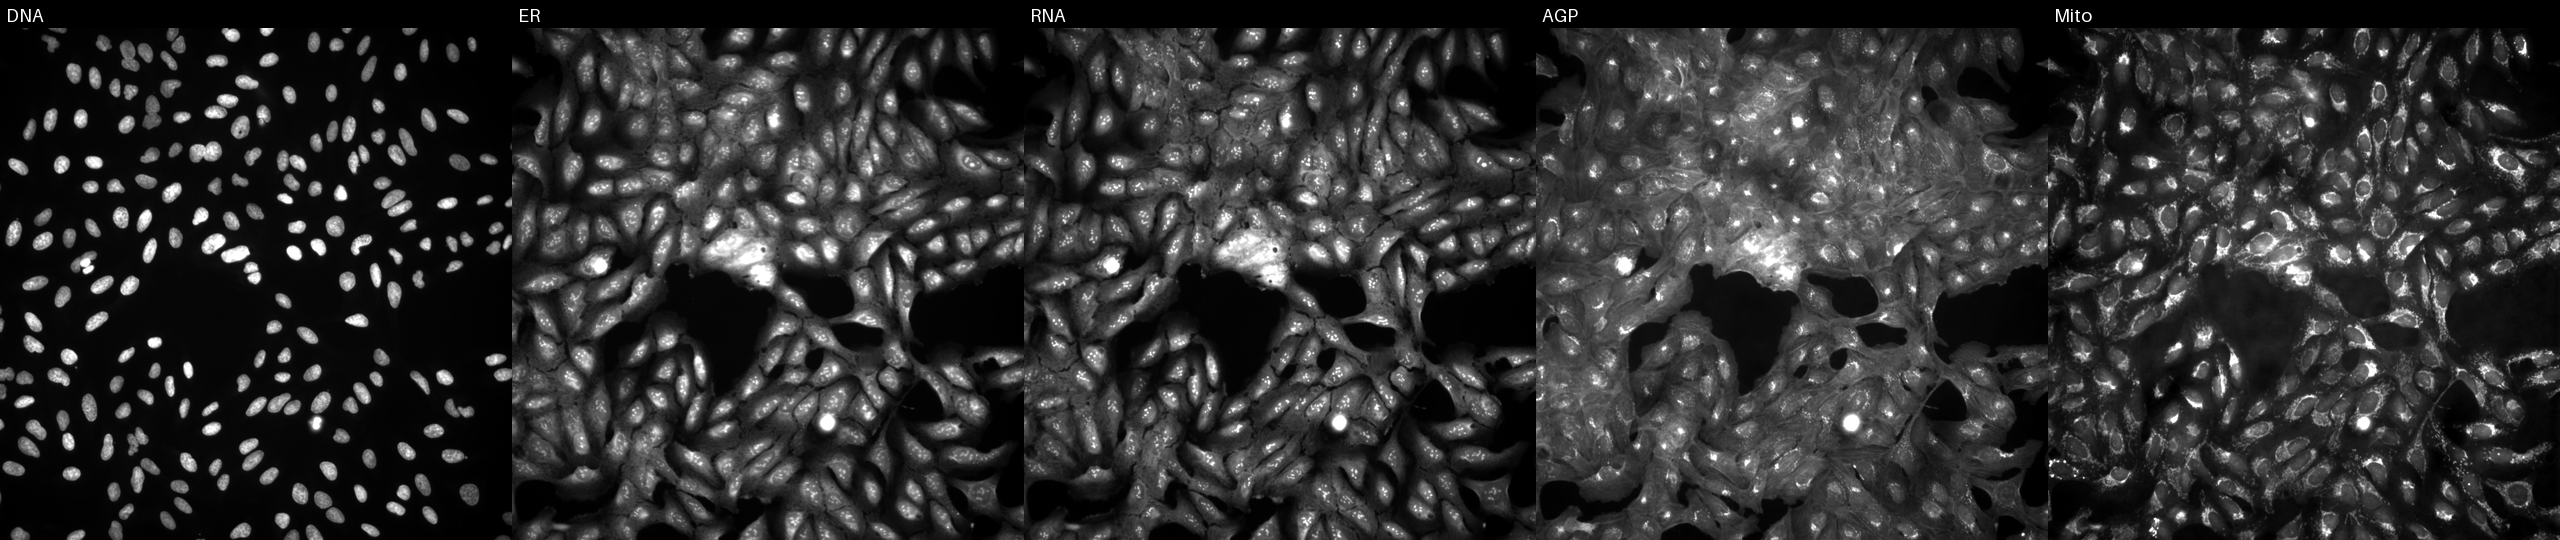
High-content fluorescence microscopy (Cell Painting). Cell line: U2OS. Perturbation: untreated (empty-well control) (JUMP id JCP2022_999999). Panels show, left to right, DNA (nuclei); ER (endoplasmic reticulum); RNA (nucleoli and cytoplasmic RNA); AGP (actin cytoskeleton, Golgi, and plasma membrane); Mito (mitochondria). Source 4, plate BR00123946, well F11.